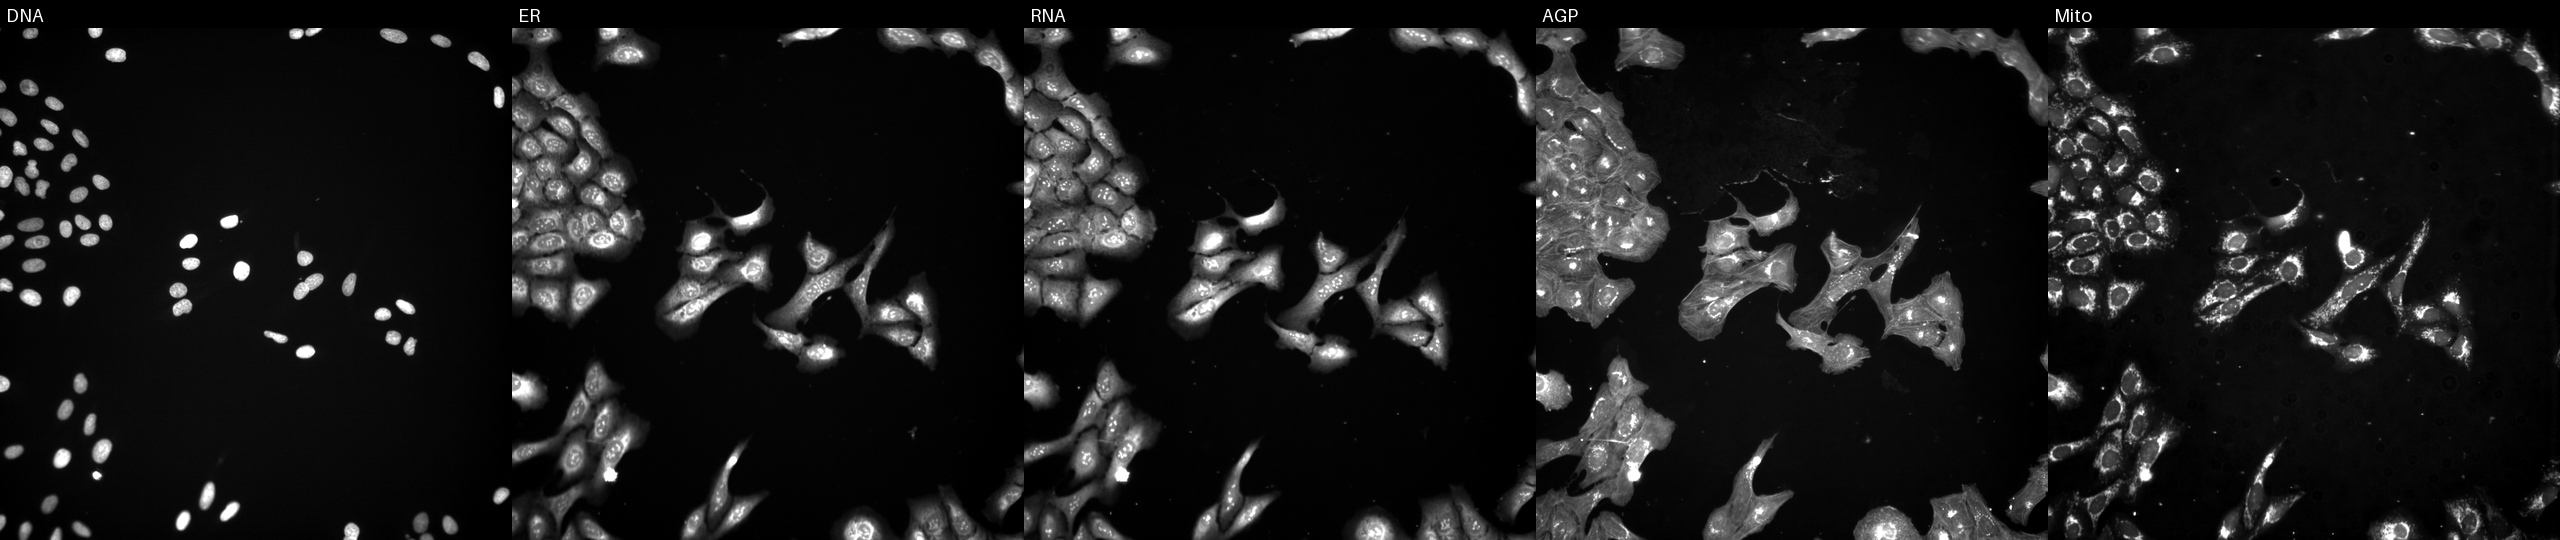
JUMP Cell Painting — COMPOUND plate. U2OS cells treated with TC-S-7004 (positive-control compound) (JUMP id JCP2022_012818). From left to right: DNA (nuclei); ER (endoplasmic reticulum); RNA (nucleoli and cytoplasmic RNA); AGP (actin cytoskeleton, Golgi, and plasma membrane); Mito (mitochondria).